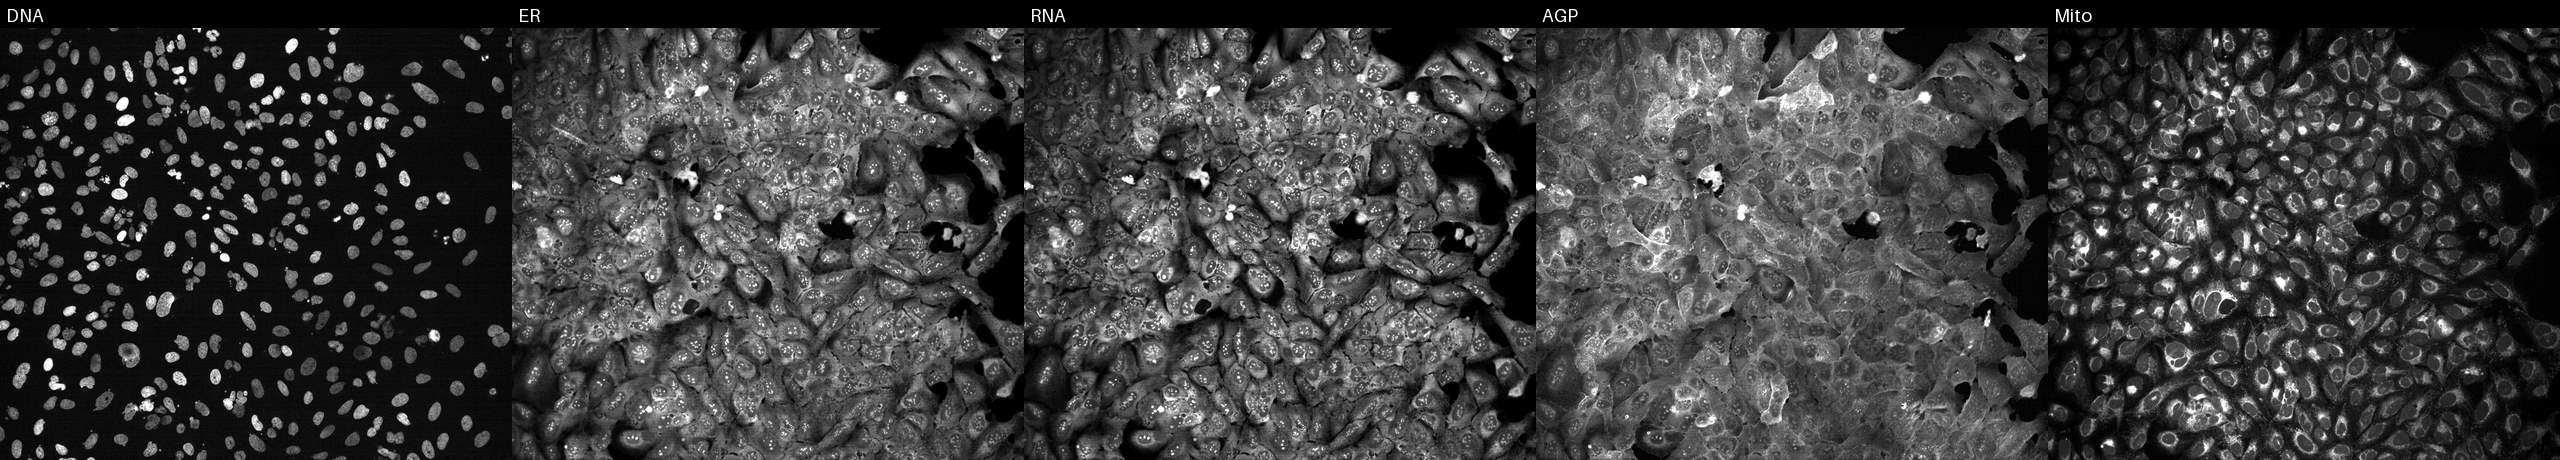
Five-channel Cell Painting image of U2OS cells CRISPR-edited to disrupt BUB3 (JUMP id JCP2022_800952). Panels show, left to right, DNA, ER, RNA, AGP, and Mito.